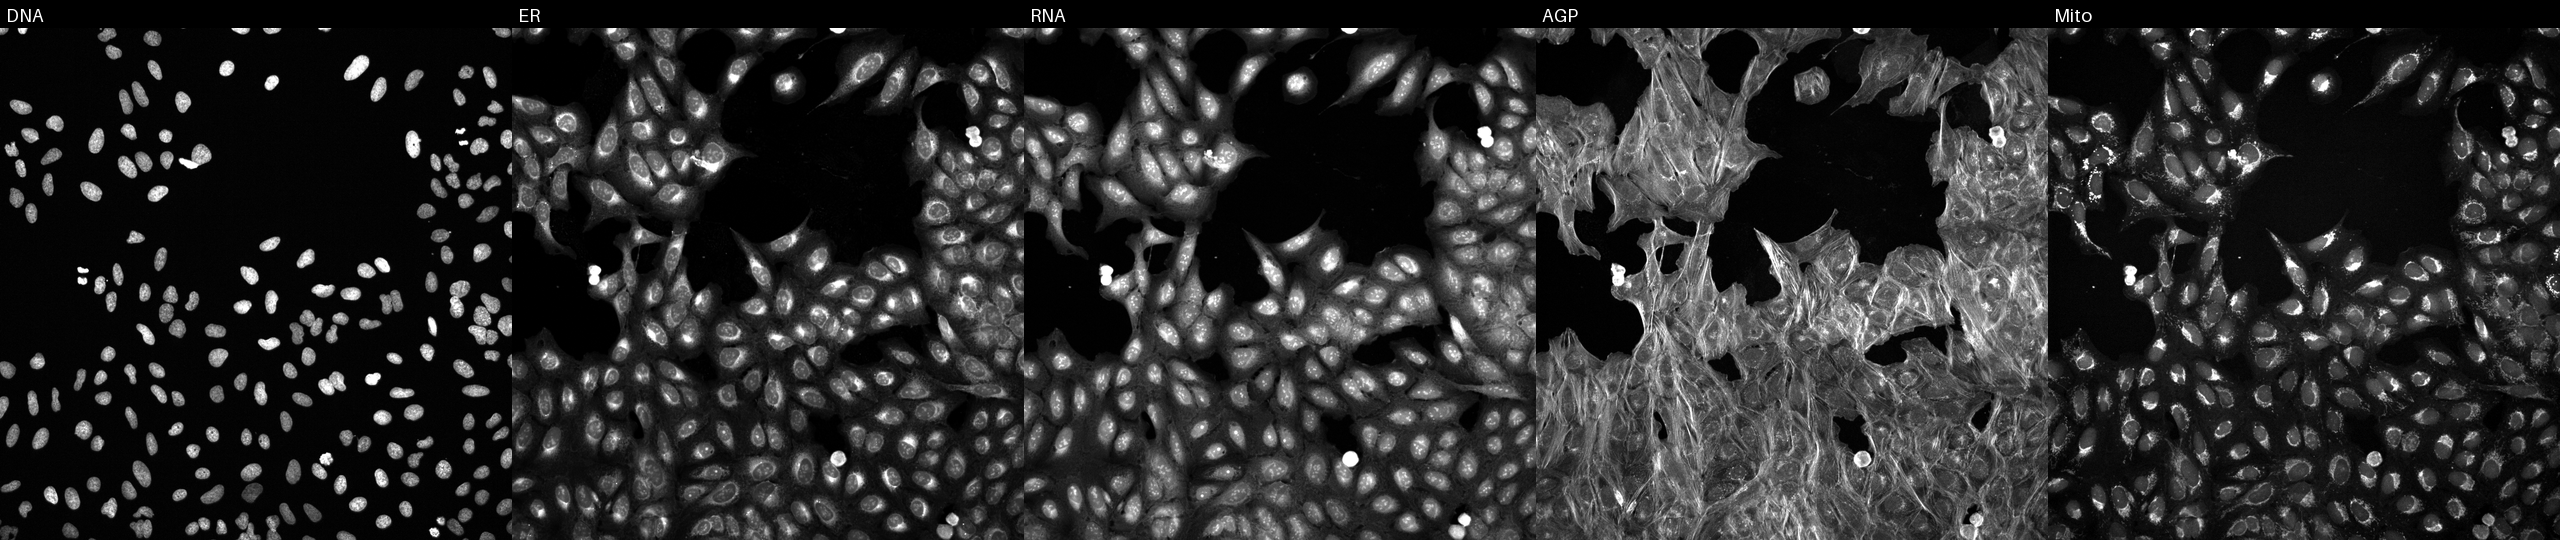
Panels show, left to right, DNA (nuclei); ER (endoplasmic reticulum); RNA (nucleoli and cytoplasmic RNA); AGP (actin cytoskeleton, Golgi, and plasma membrane); Mito (mitochondria). U2OS osteosarcoma cells perturbed with a small-molecule compound (InChIKey RFEWHBZDSFGGIW-UHFFFAOYSA-N) [SMILES: Cc1nc2cc(NC(C)C(=O)Nc3ccccc3C)ccc2o1]. Cell Painting assay, JUMP-CP dataset.